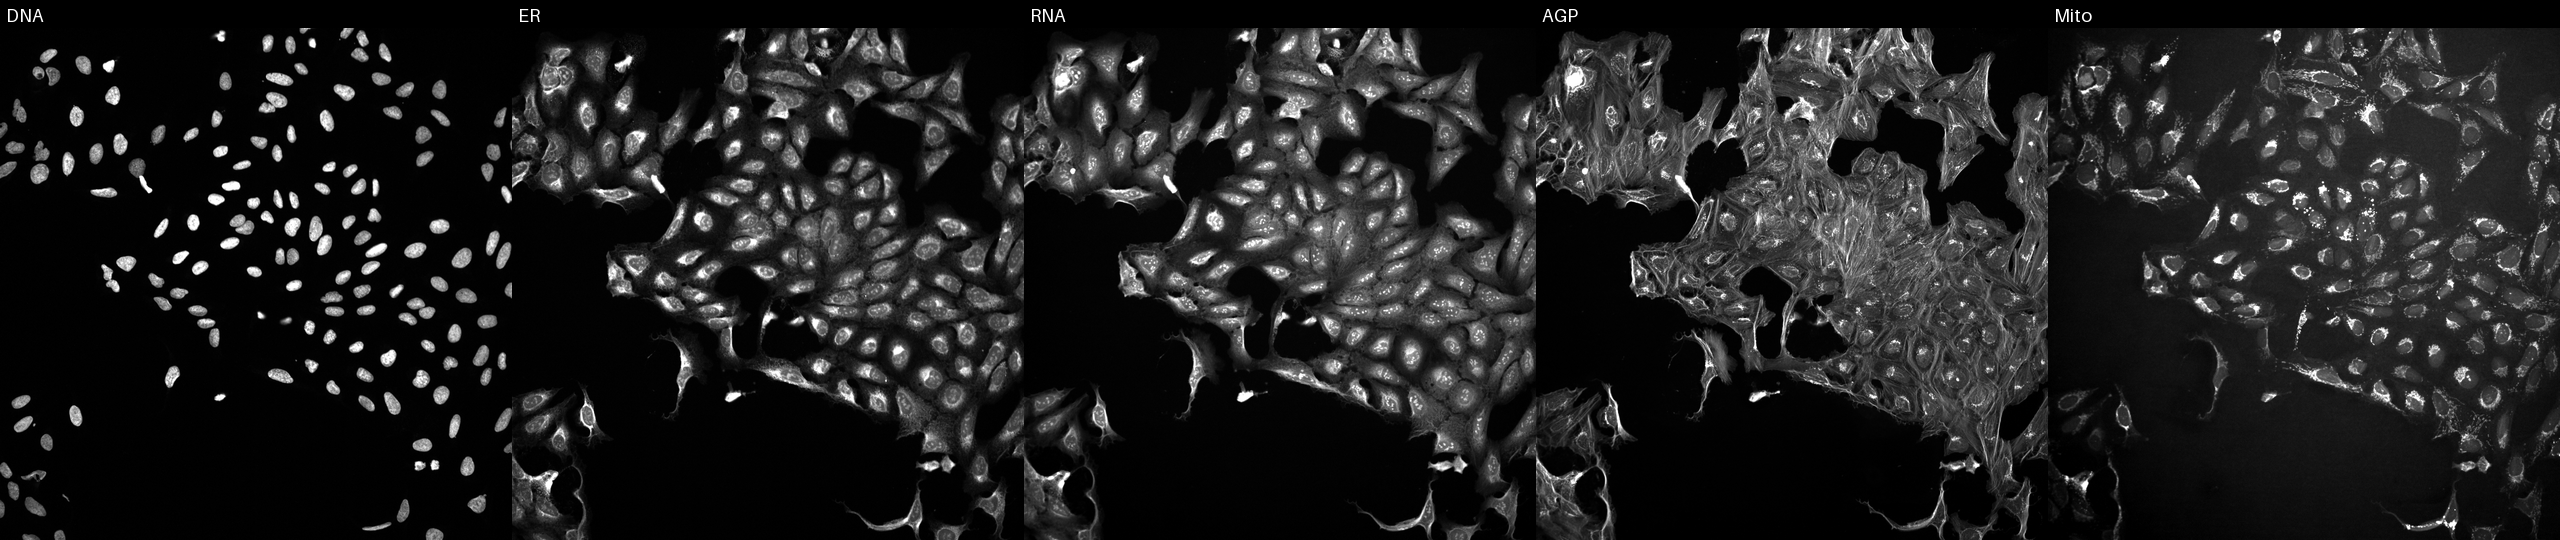
This image strip shows the five Cell Painting channels for a single field of U2OS cells perturbed with a small-molecule compound (InChIKey SQGUFEPSAMQYNH-UHFFFAOYSA-N) (JUMP id JCP2022_084918). Panels show, left to right, Hoechst 33342, concanavalin A, SYTO 14, phalloidin and WGA, MitoTracker. Source 10, plate Dest210531-152324, well F11.